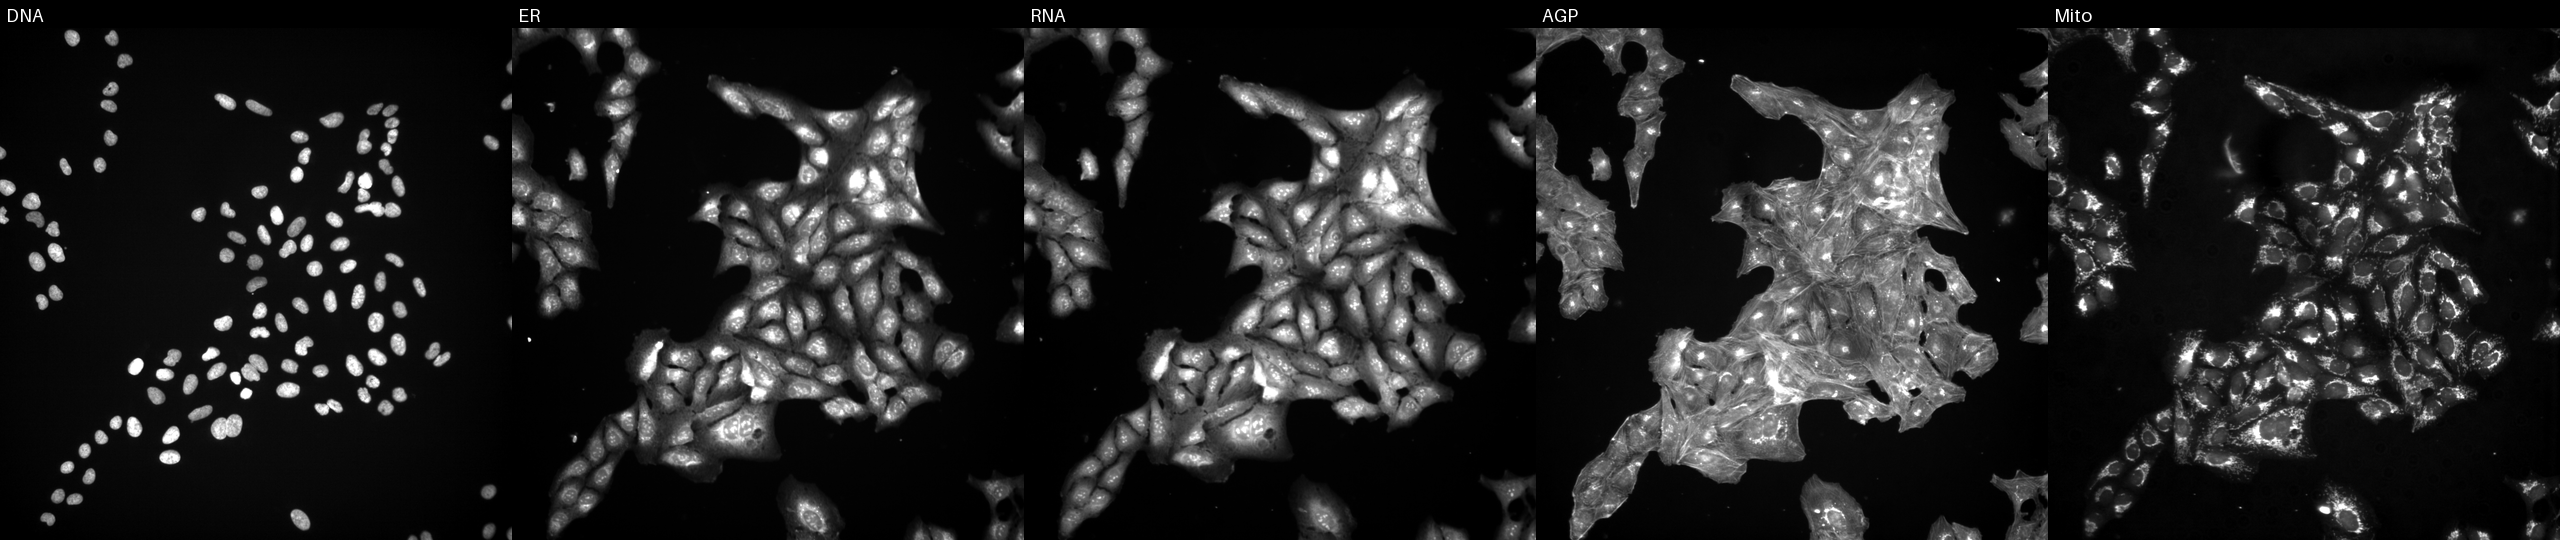
This image strip shows the five Cell Painting channels for a single field of U2OS cells treated with a small-molecule compound. The five panels, left to right, show Hoechst 33342, concanavalin A, SYTO 14, phalloidin and WGA, MitoTracker. Source 3, plate JCPQC053, well O04.